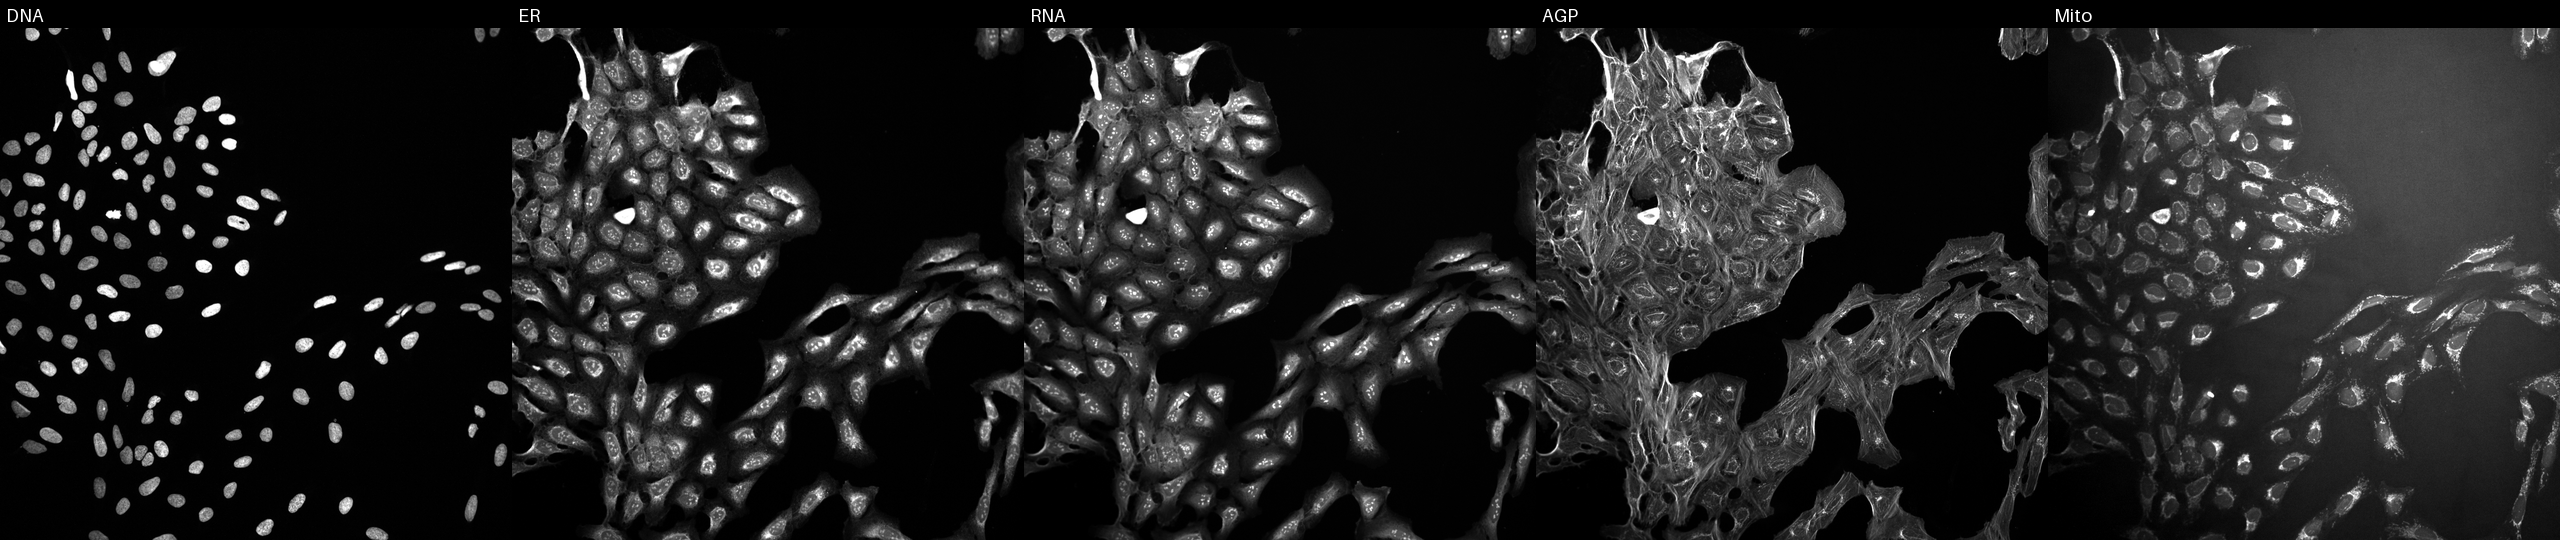
This image strip shows the five Cell Painting channels for a single field of U2OS cells exposed to a small-molecule compound (JUMP id JCP2022_053409). Panels show, left to right, Hoechst 33342, concanavalin A, SYTO 14, phalloidin and WGA, MitoTracker. Source 10, plate Dest210727-153003, well G01.